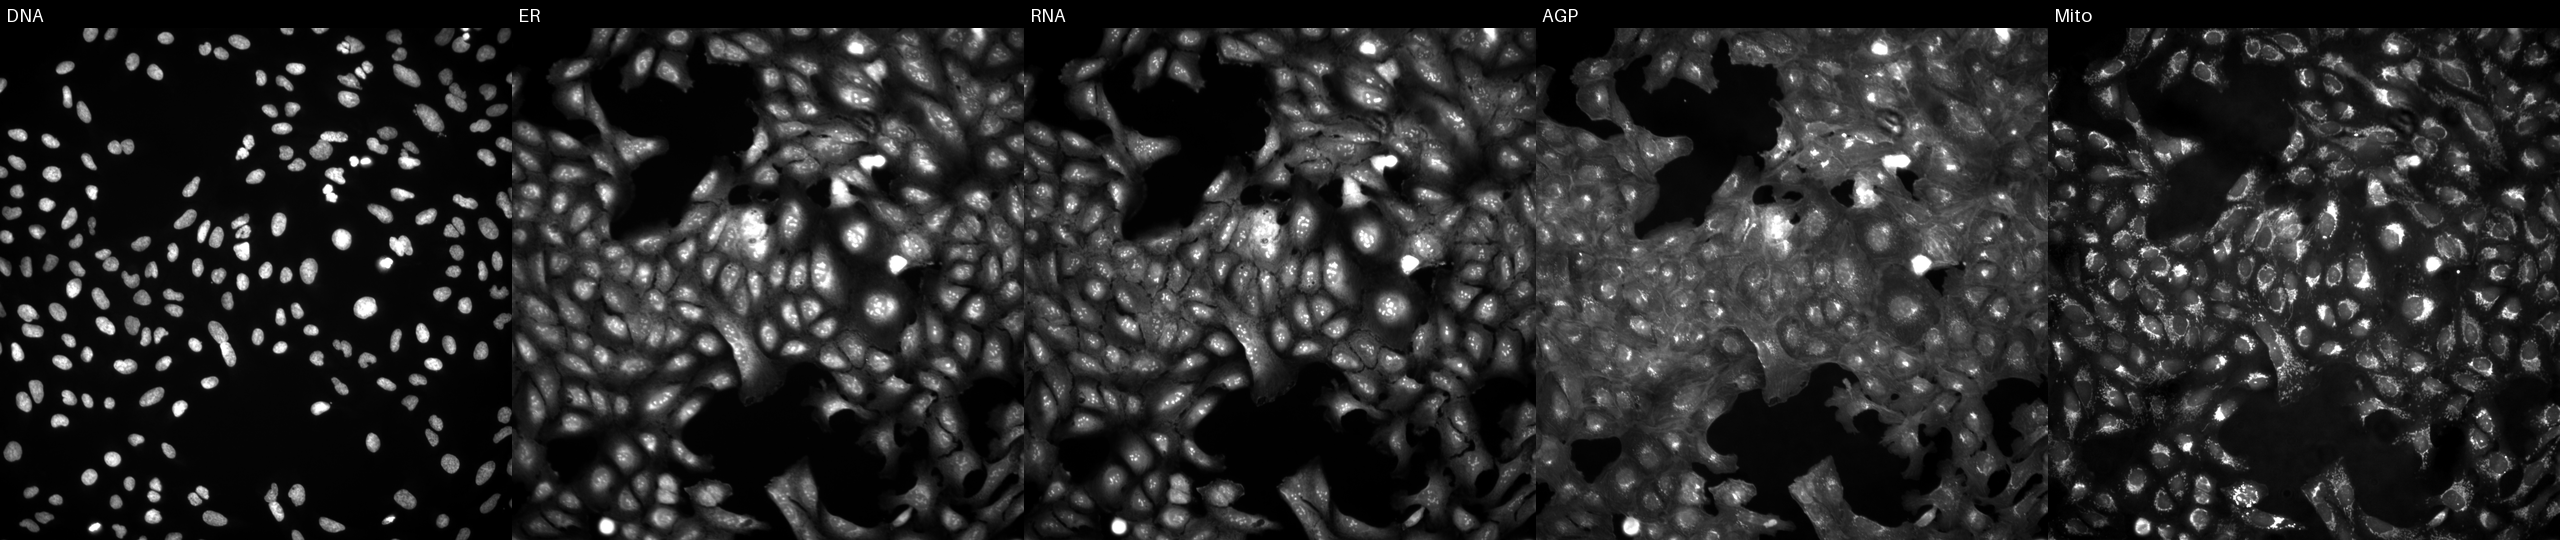
This image strip shows the five Cell Painting channels for a single field of U2OS cells untreated (empty-well control). Channels (left→right): Hoechst 33342, concanavalin A, SYTO 14, phalloidin and WGA, MitoTracker. Source 4, plate BR00123946, well O03.